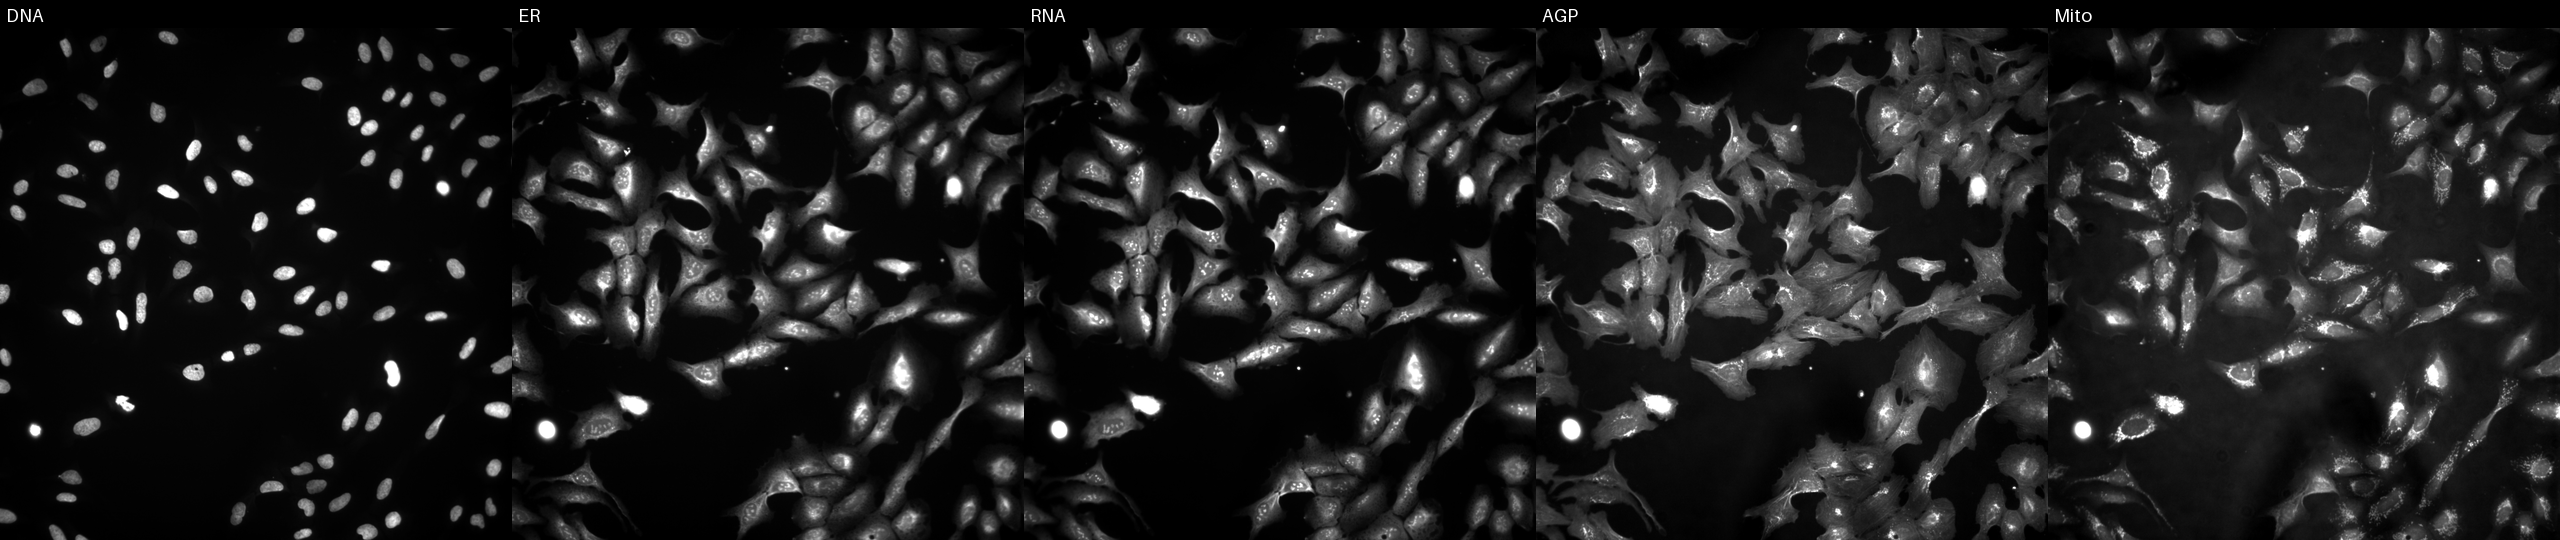
JUMP Cell Painting — ORF plate. U2OS cells with COQ8A overexpressed (ORF) (JUMP id JCP2022_908113). Panels show, left to right, Hoechst 33342, concanavalin A, SYTO 14, phalloidin and WGA, MitoTracker.